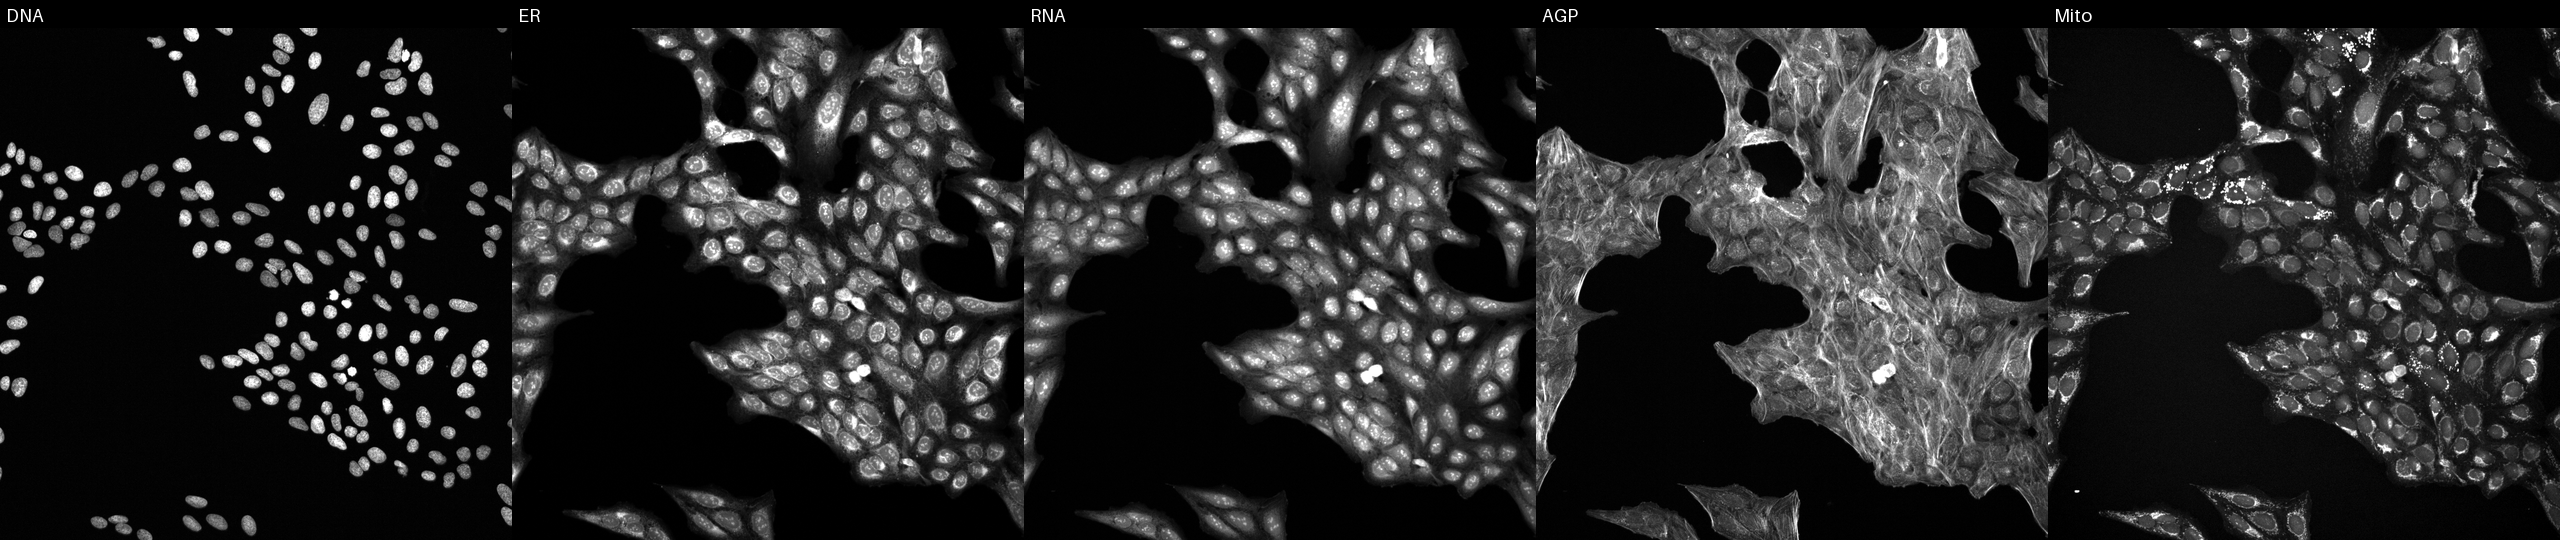
JUMP Cell Painting — COMPOUND plate. U2OS cells exposed to the positive-control compound LY2109761. Channels (left→right): DNA, ER, RNA, AGP, and Mito. Source 6, plate 110000293082, well M01.